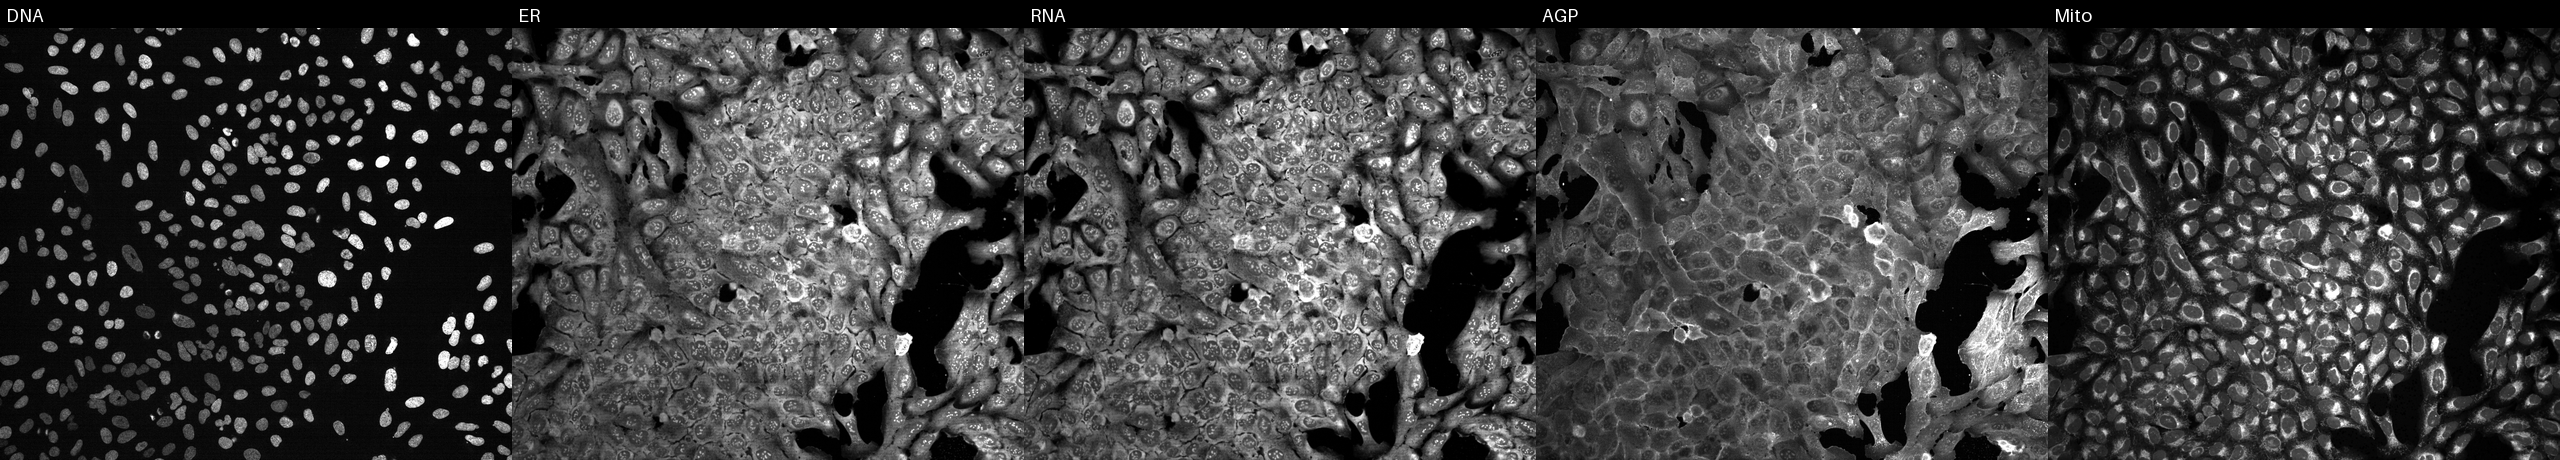
U2OS cells, Cell Painting assay, following CRISPR knockout of CTSC. From left to right: Hoechst 33342, concanavalin A, SYTO 14, phalloidin and WGA, MitoTracker. Each panel is percentile-stretched 16-bit fluorescence. Source 13, plate CP-CC9-R6-19, well D05.